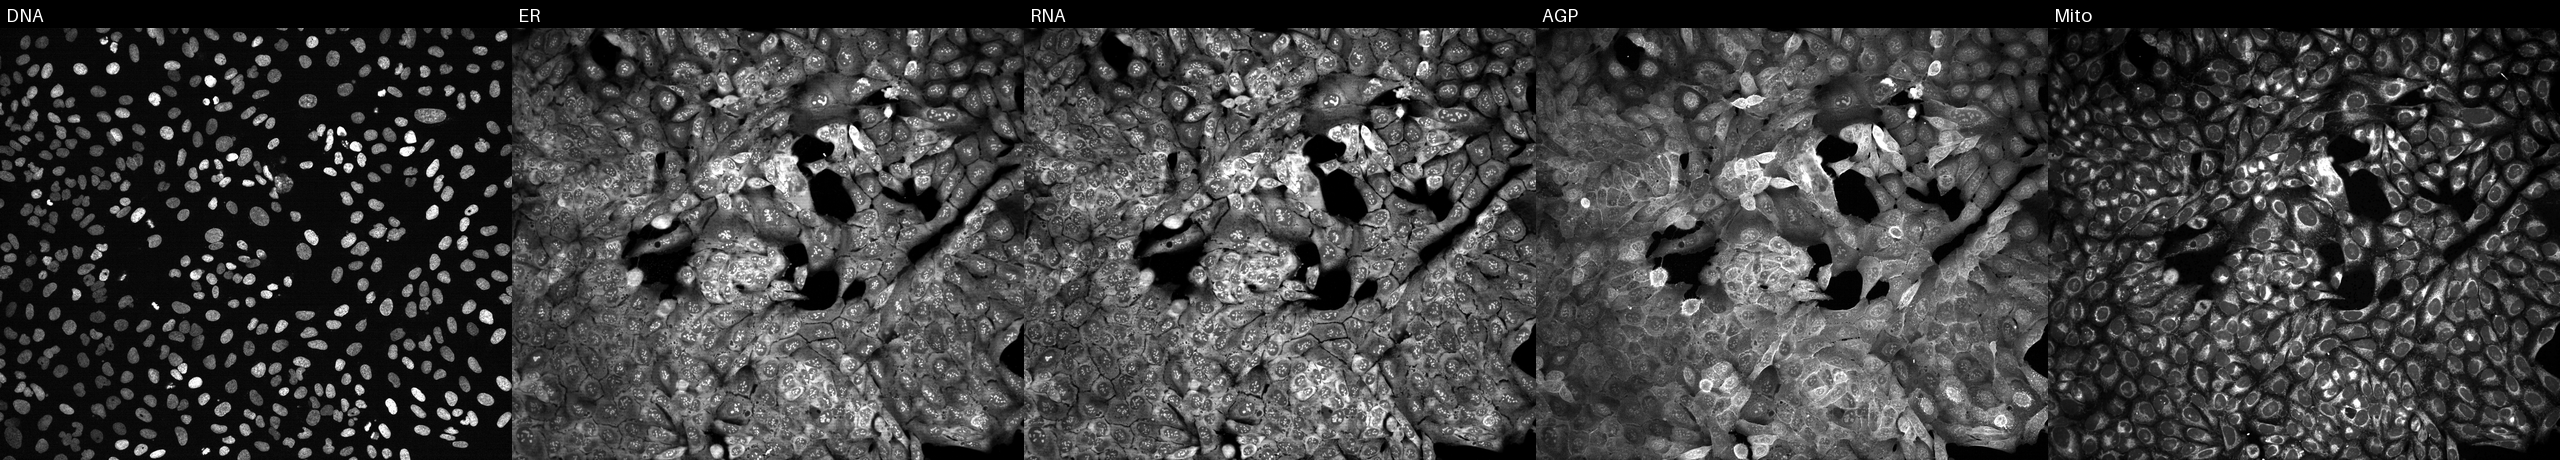
From left to right: Hoechst 33342, concanavalin A, SYTO 14, phalloidin and WGA, MitoTracker. U2OS osteosarcoma cells with NSF knocked out by CRISPR. Cell Painting assay, JUMP-CP dataset.